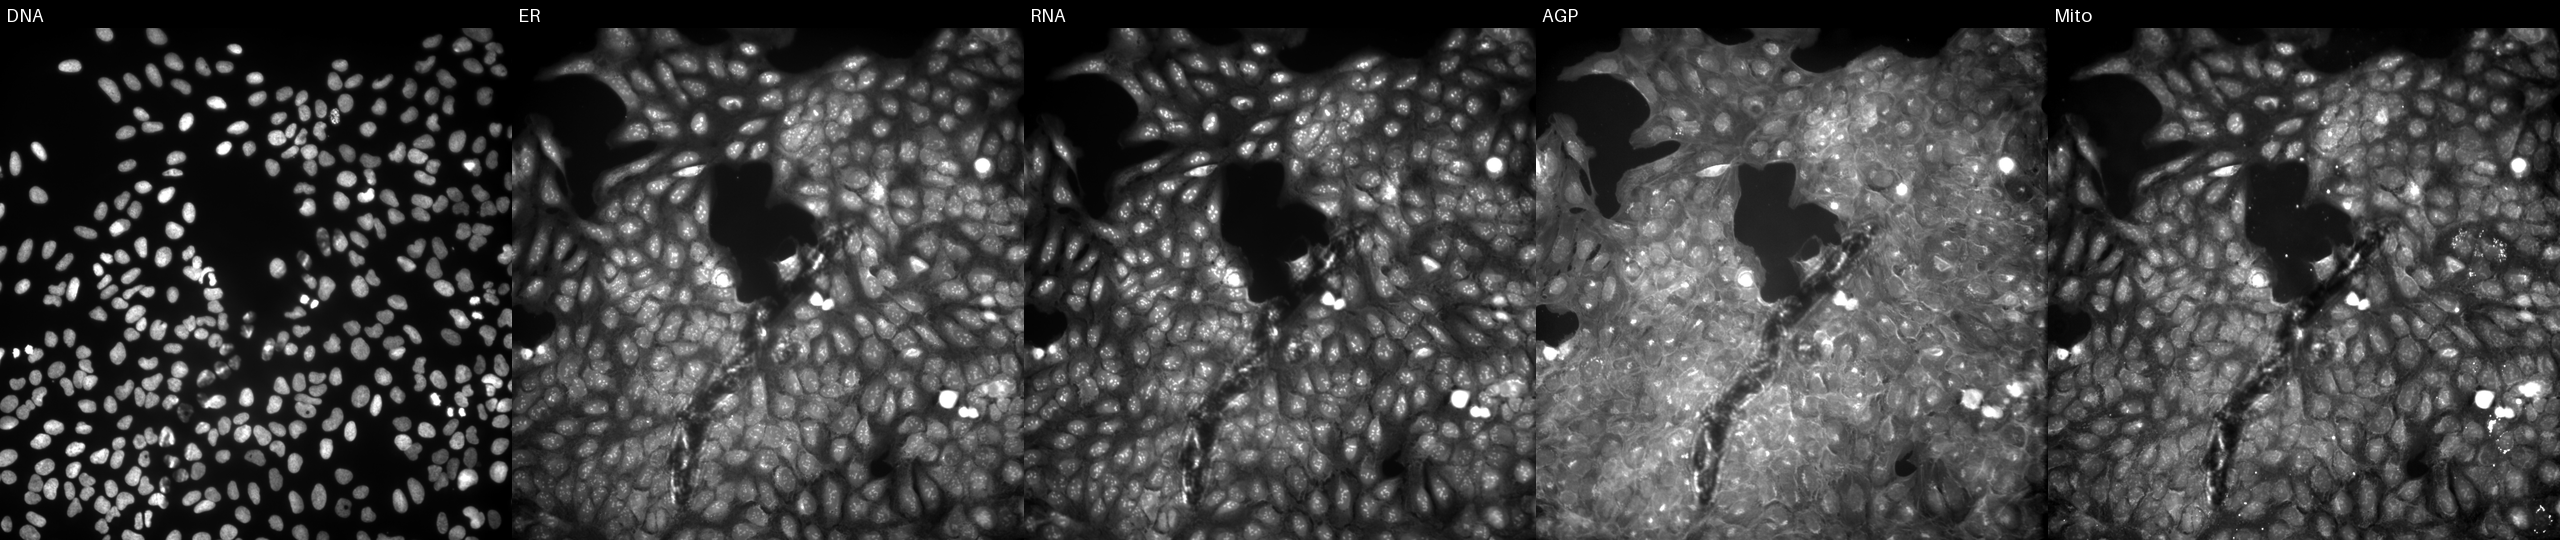
This image strip shows the five Cell Painting channels for a single field of U2OS cells treated with a small-molecule compound (InChIKey BGVAWLOHHDAECK-UHFFFAOYSA-N) (JUMP id JCP2022_006265). The five panels, left to right, show DNA, ER, RNA, AGP, and Mito.